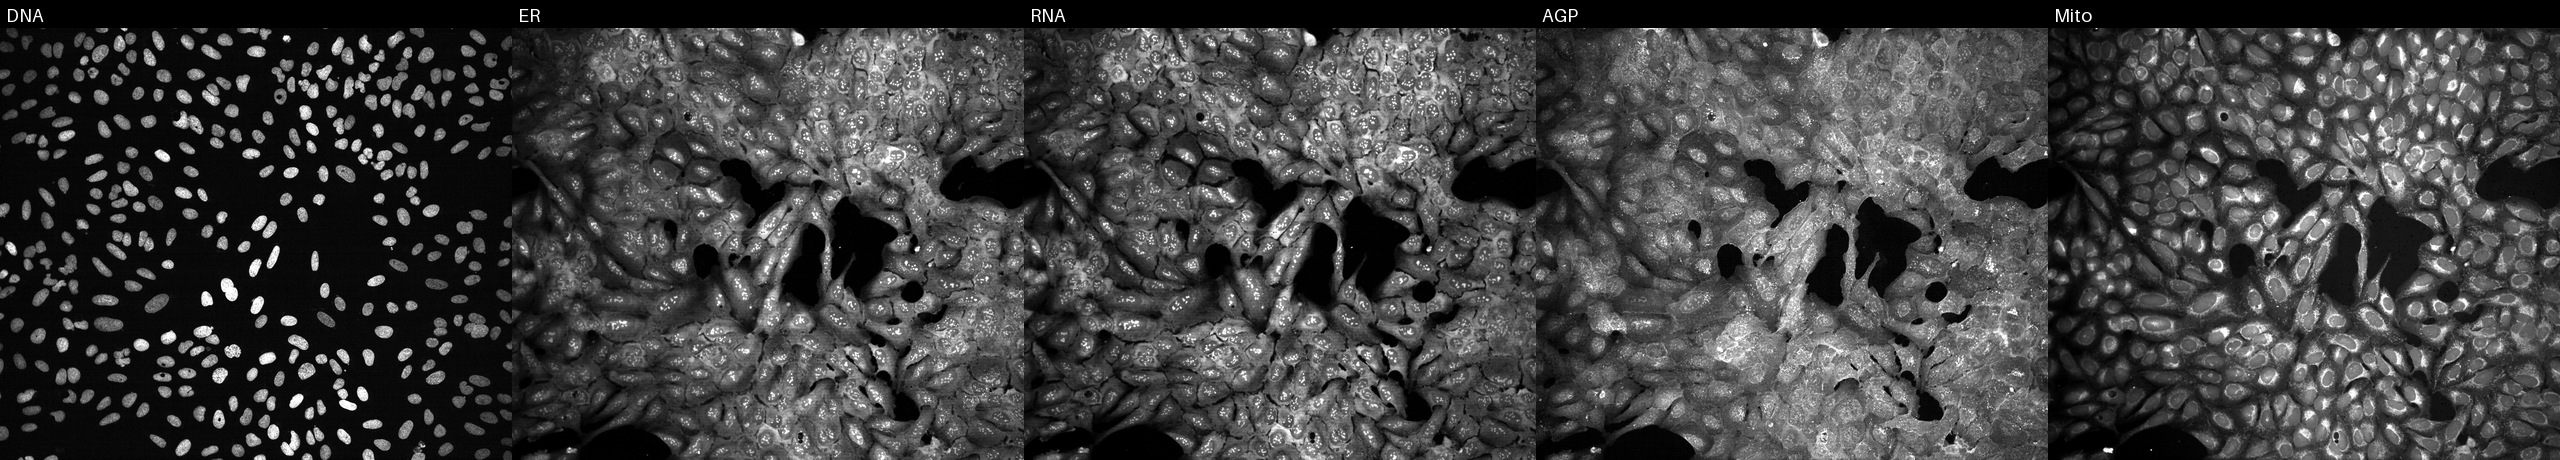
This image strip shows the five Cell Painting channels for a single field of U2OS cells with CD2 knocked out by CRISPR. Channels (left→right): DNA (nuclei); ER (endoplasmic reticulum); RNA (nucleoli and cytoplasmic RNA); AGP (actin cytoskeleton, Golgi, and plasma membrane); Mito (mitochondria).